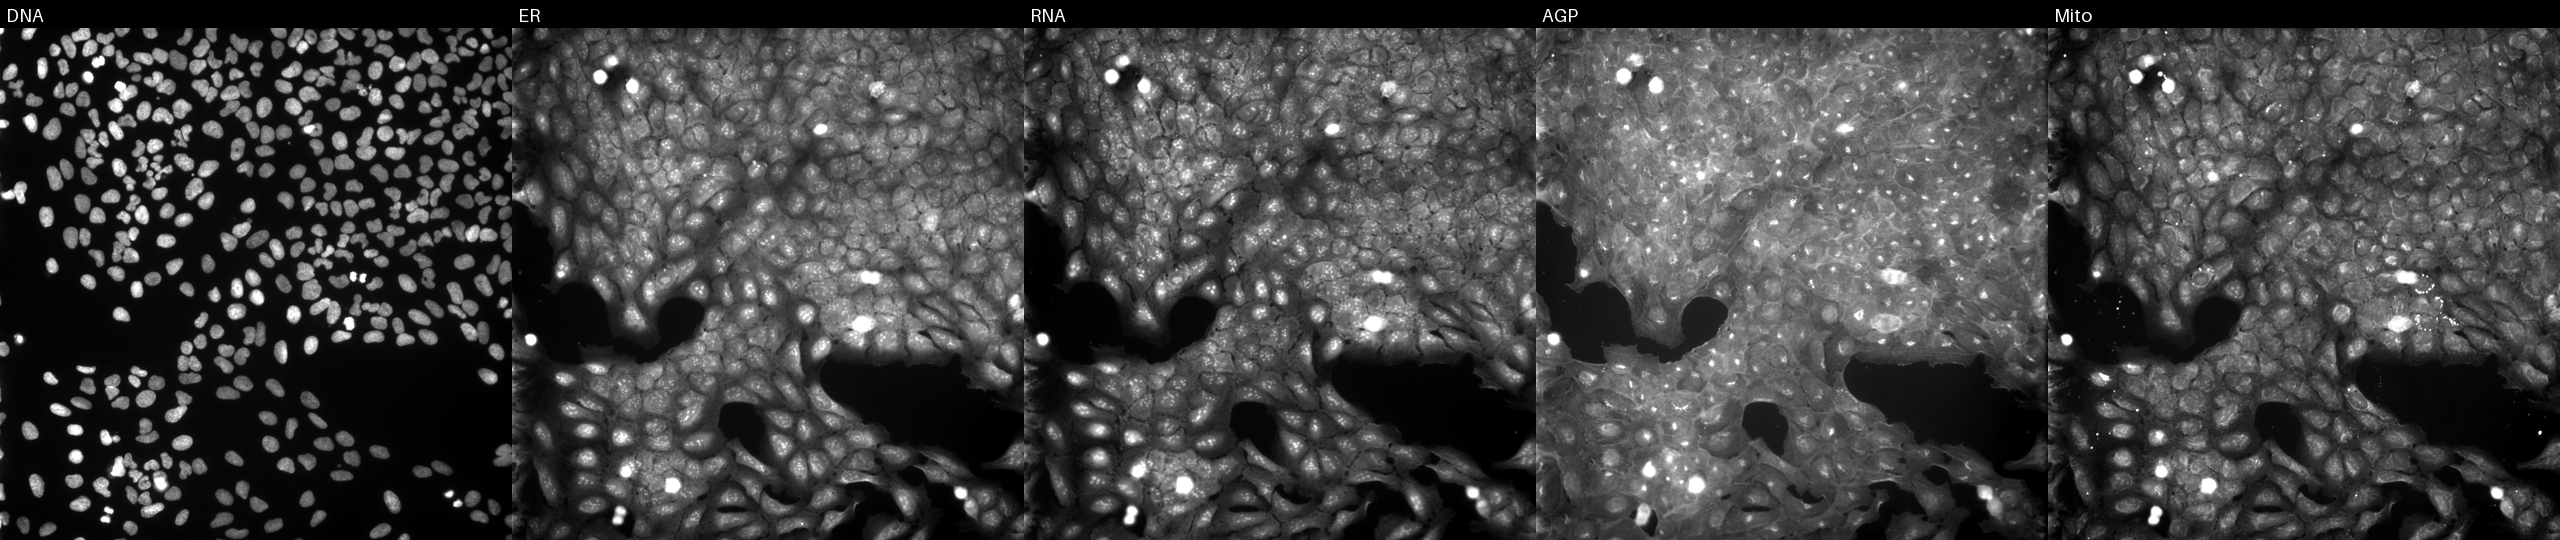
This image strip shows the five Cell Painting channels for a single field of U2OS cells exposed to a small-molecule compound (InChIKey KJEOHUDMDLBQKY-UHFFFAOYSA-N). Panels show, left to right, Hoechst 33342, concanavalin A, SYTO 14, phalloidin and WGA, MitoTracker.